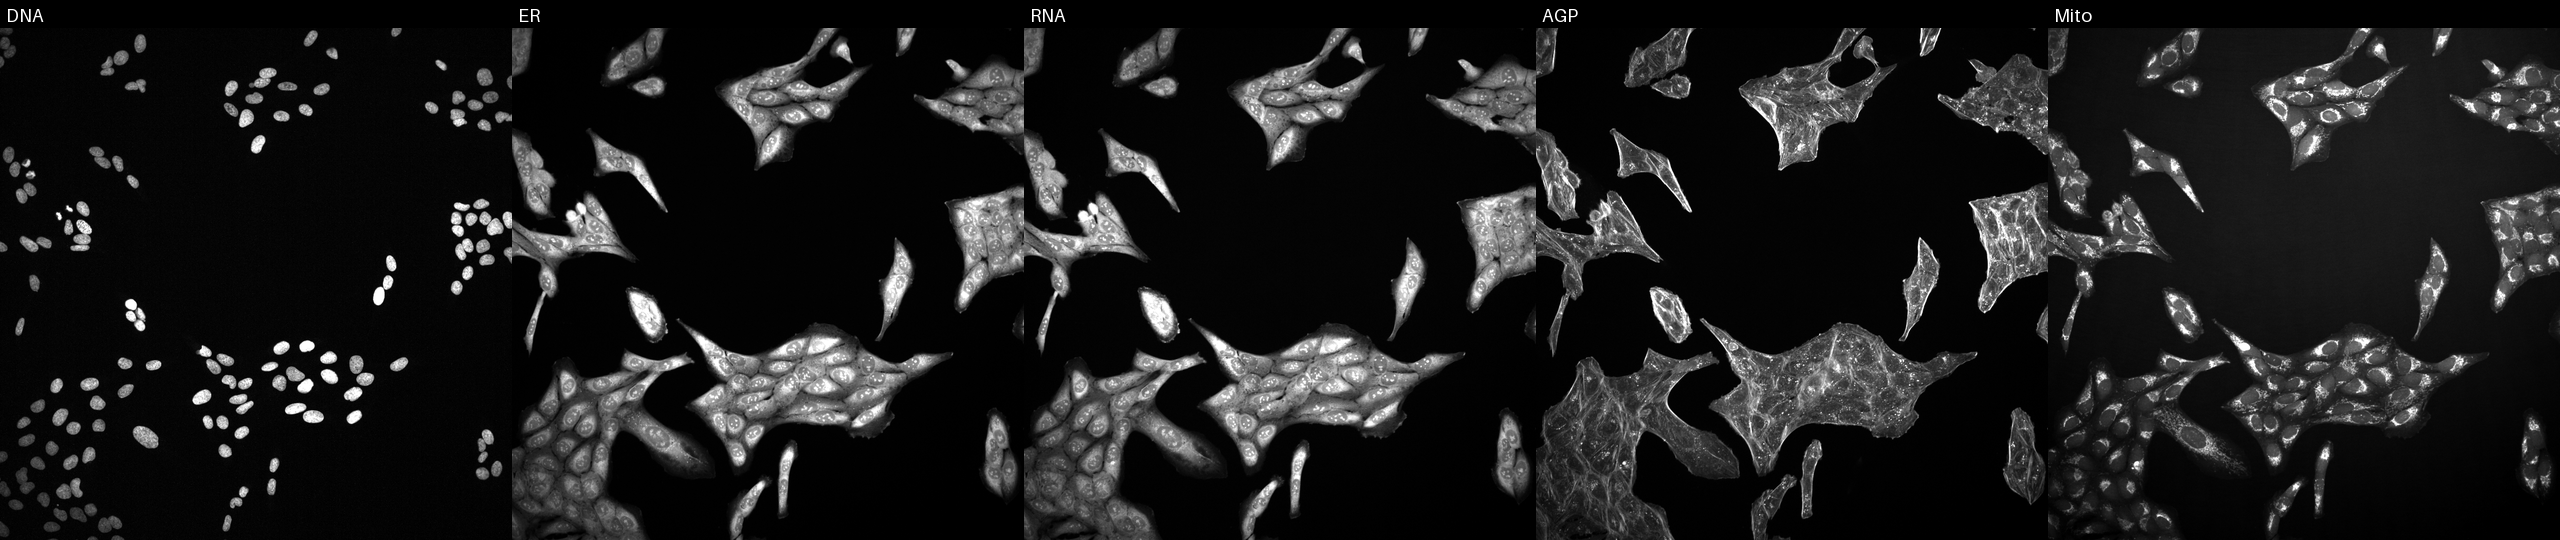
U2OS cells, Cell Painting assay, treated with a small-molecule compound (InChIKey JVCWPUFNLFSKFS-UHFFFAOYSA-N) [SMILES: CCN1C(C)(C)CC(Oc2ccc(C(=O)Nc3ccc(NC(=O)N=c4cc(C(C)(C)C)o[nH]4)cc3)nc2)CC1(C)C]. The five panels, left to right, show Hoechst 33342, concanavalin A, SYTO 14, phalloidin and WGA, MitoTracker. Each panel is percentile-stretched 16-bit fluorescence.